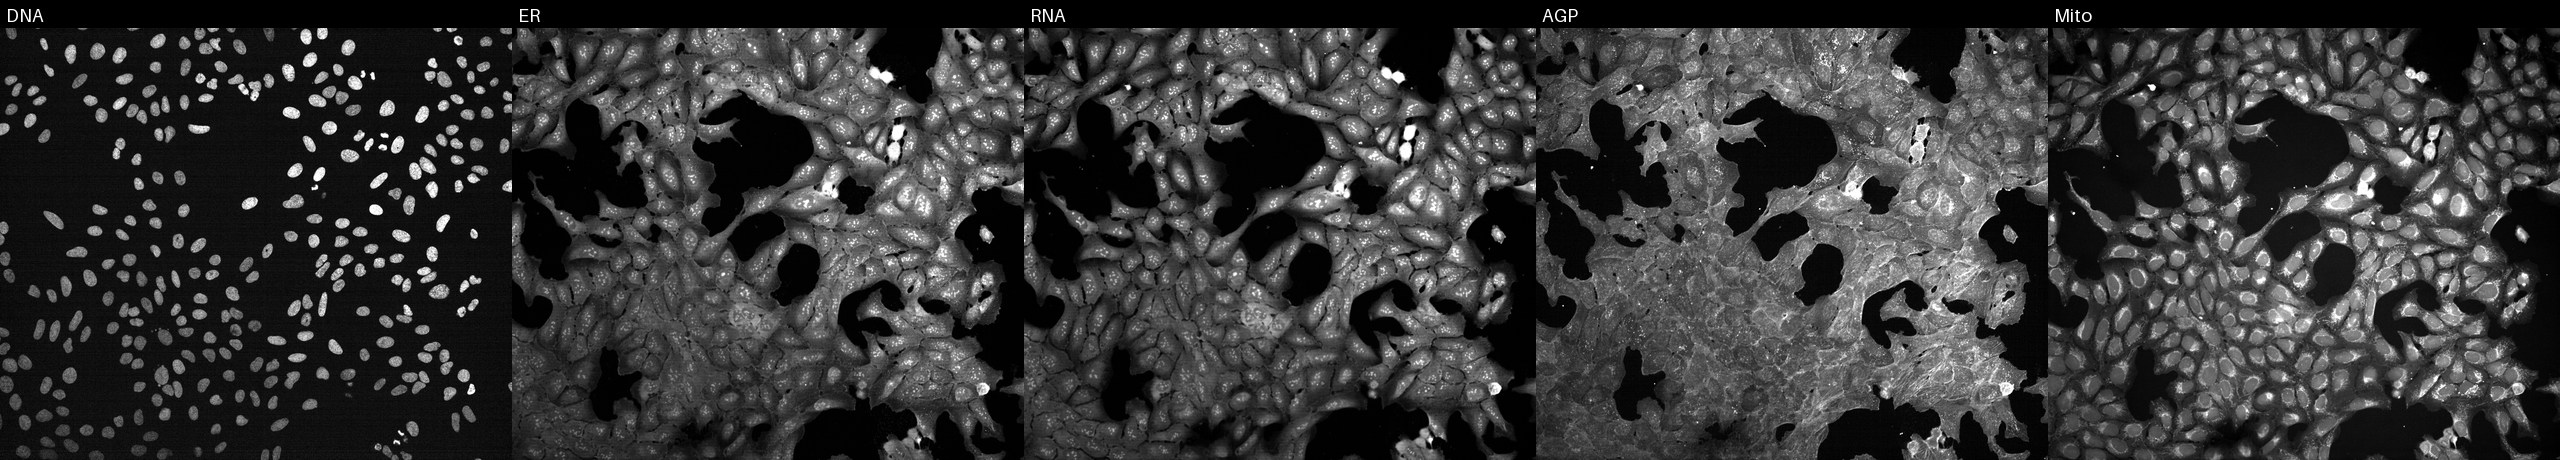
JUMP Cell Painting — TARGET2 plate. U2OS cells exposed to DMSO alone as a negative control (JUMP id JCP2022_033924). The five panels, left to right, show Hoechst 33342, concanavalin A, SYTO 14, phalloidin and WGA, MitoTracker.